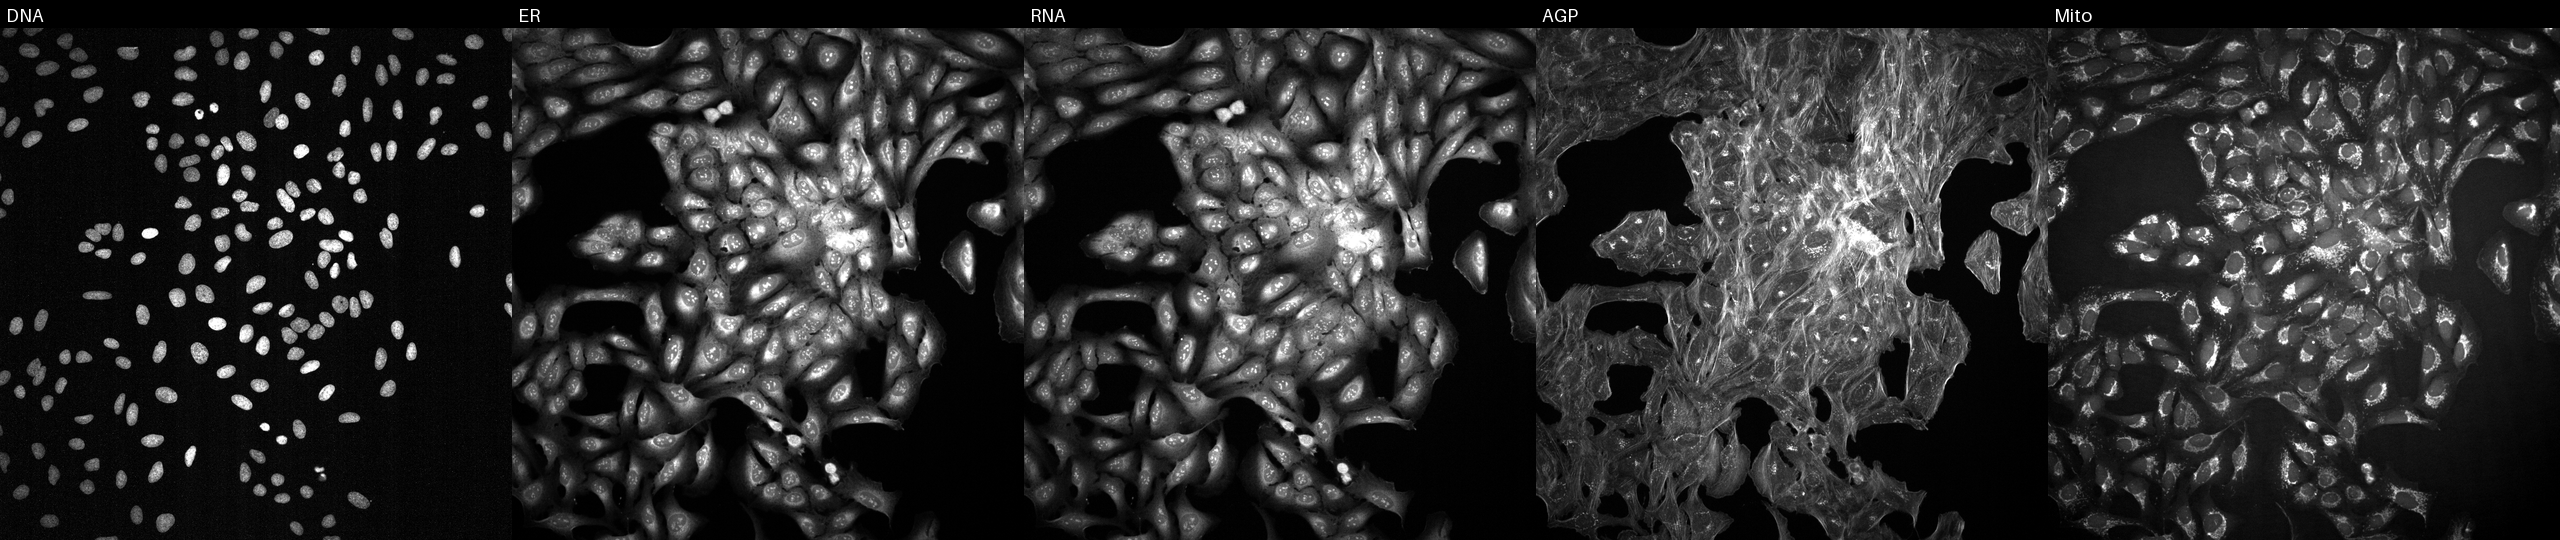
The five panels, left to right, show DNA (nuclei); ER (endoplasmic reticulum); RNA (nucleoli and cytoplasmic RNA); AGP (actin cytoskeleton, Golgi, and plasma membrane); Mito (mitochondria). U2OS osteosarcoma cells treated with a small-molecule compound (InChIKey HBUBKKRHXORPQB-UHFFFAOYSA-N) (JUMP id JCP2022_029186). Cell Painting assay, JUMP-CP dataset.